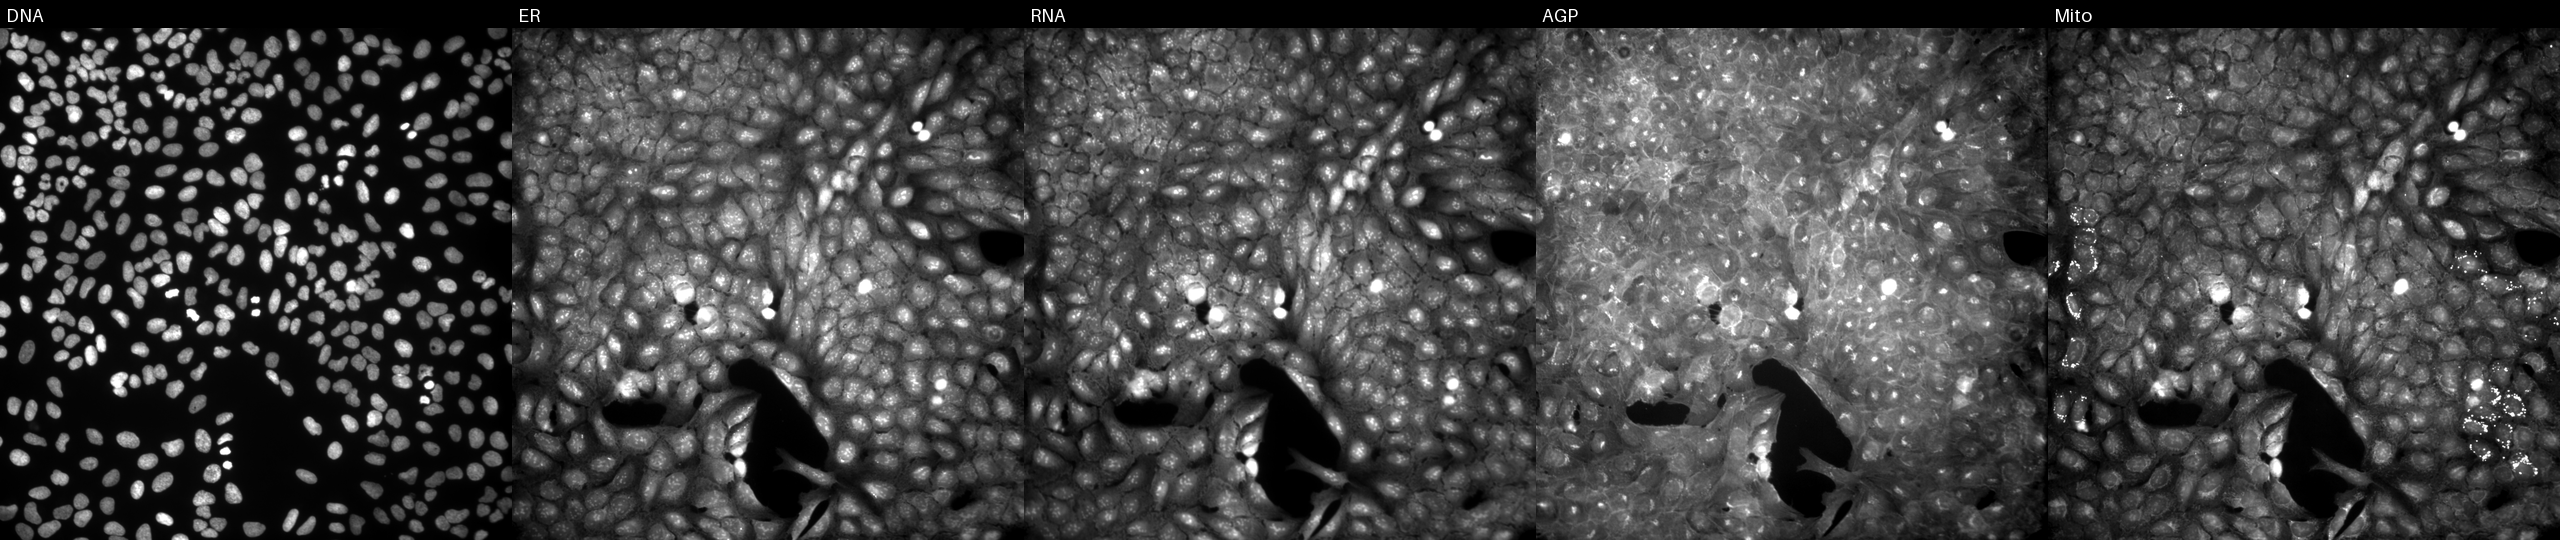
High-content fluorescence microscopy (Cell Painting). Cell line: U2OS. Perturbation: exposed to a small-molecule compound (InChIKey PKMQNKRZRWBGGO-UHFFFAOYSA-N). From left to right: Hoechst 33342, concanavalin A, SYTO 14, phalloidin and WGA, MitoTracker. Source 9, plate GR00003382, well Q34.